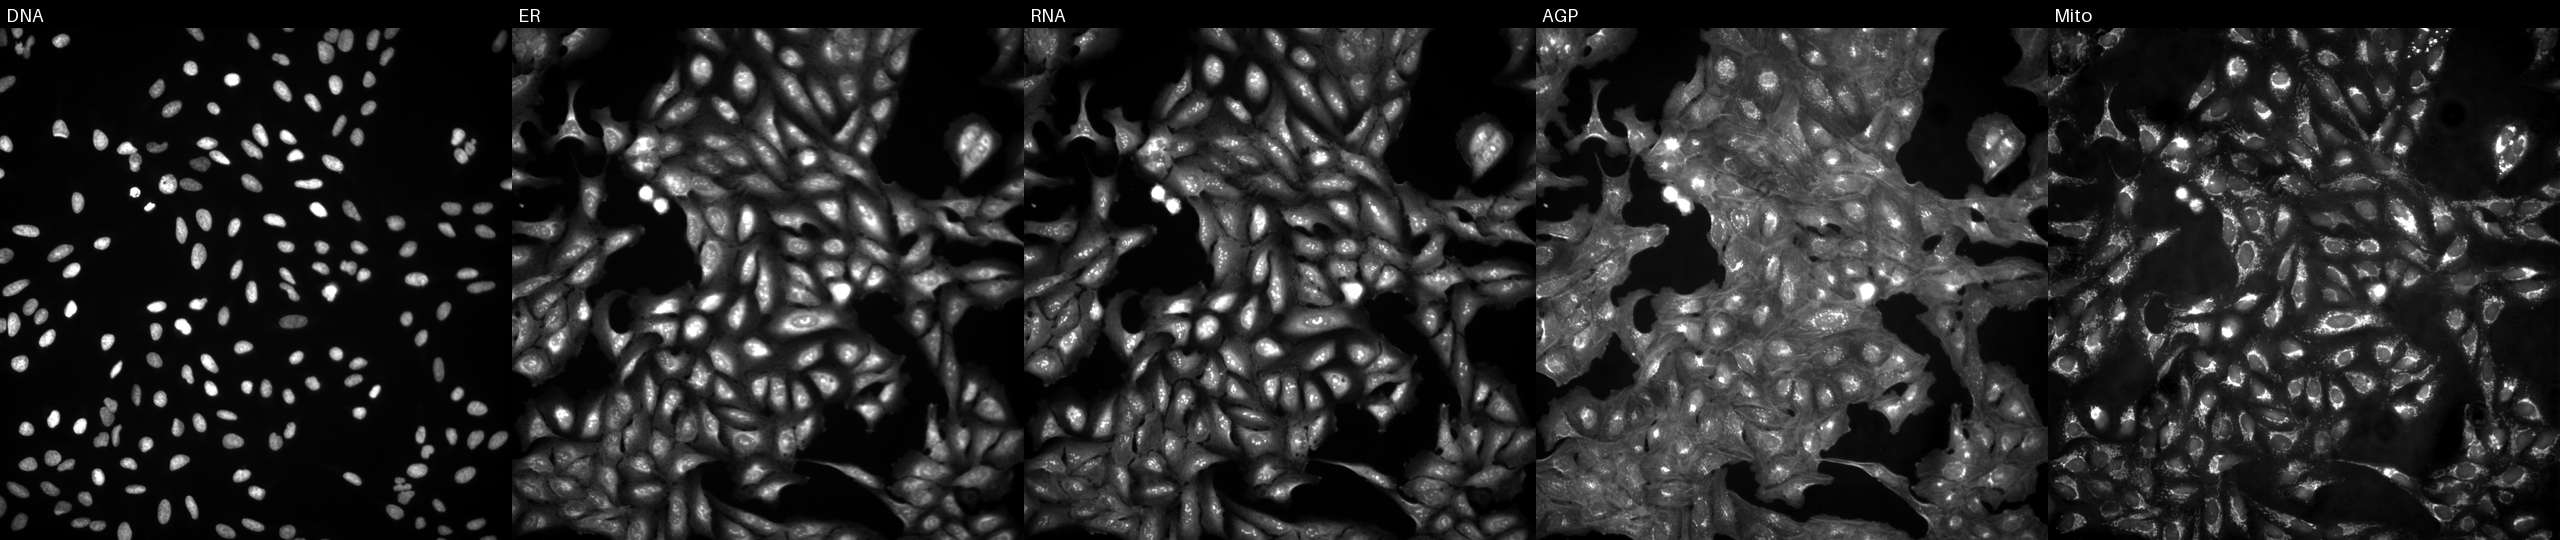
This image strip shows the five Cell Painting channels for a single field of U2OS cells untreated (empty-well control) (JUMP id JCP2022_999999). Panels show, left to right, DNA (nuclei); ER (endoplasmic reticulum); RNA (nucleoli and cytoplasmic RNA); AGP (actin cytoskeleton, Golgi, and plasma membrane); Mito (mitochondria). Source 4, plate BR00123946, well D20.